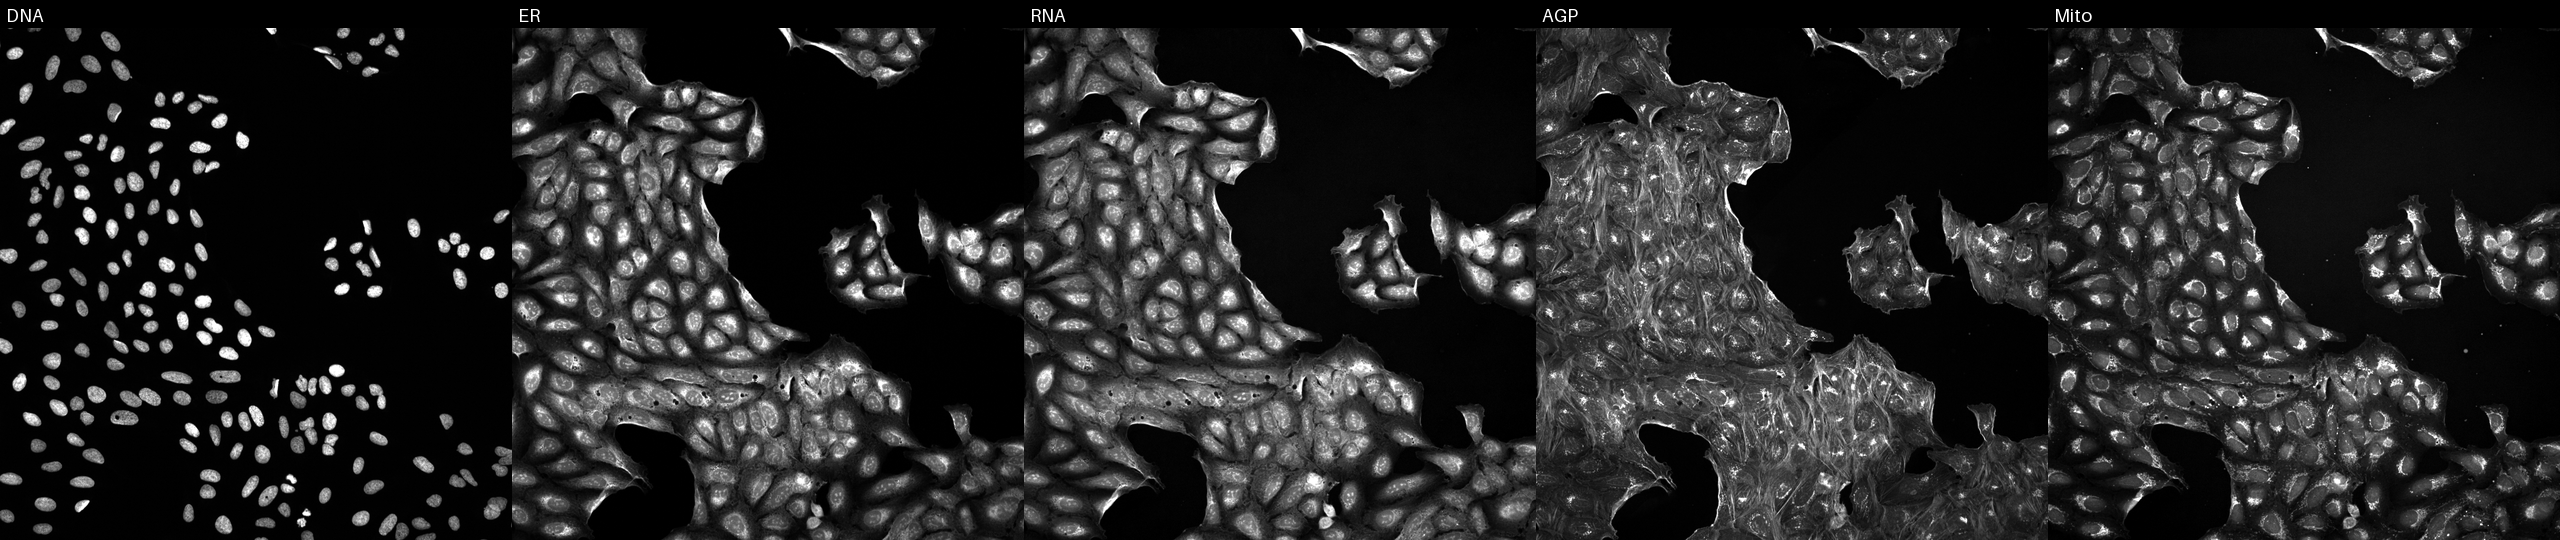
Panels show, left to right, DNA, ER, RNA, AGP, and Mito. U2OS osteosarcoma cells exposed to a small-molecule compound (InChIKey NUIKTBLZSPQGCP-UHFFFAOYSA-N) (JUMP id JCP2022_061421). Cell Painting assay, JUMP-CP dataset.